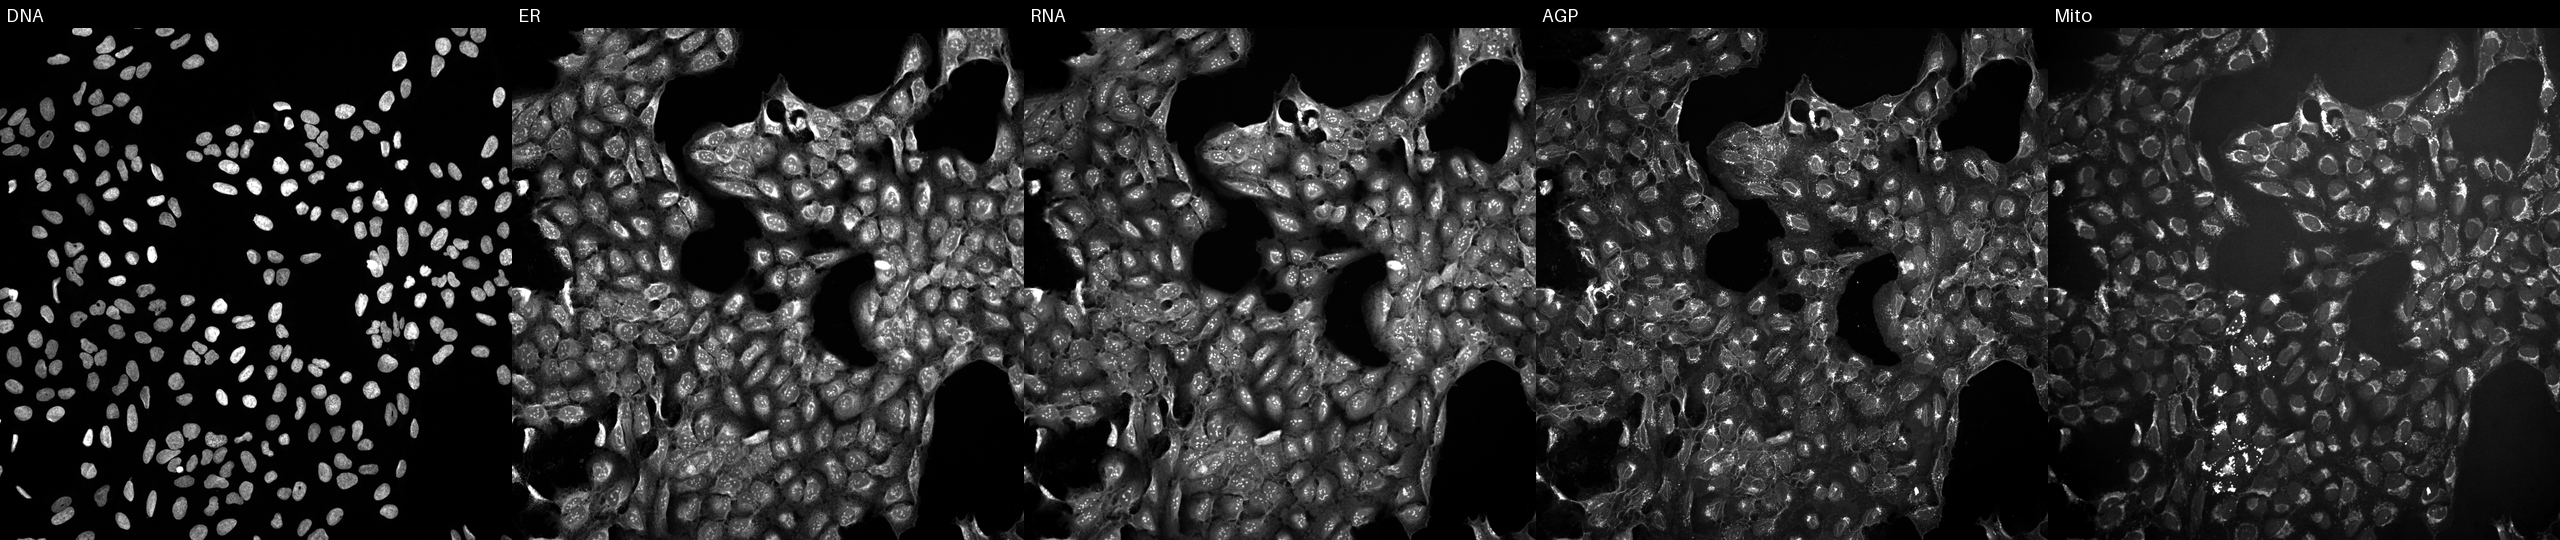
JUMP Cell Painting — TARGET2 plate. U2OS cells exposed to a small-molecule compound (InChIKey LLIFMNUXGDHTRO-UHFFFAOYSA-N) [SMILES: Cc1noc(-c2ccc(CSCCC(=O)O)cc2)c1NC(=O)OC(C)c1ccccc1Cl] (JUMP id JCP2022_050162). From left to right: DNA, ER, RNA, AGP, and Mito. Source 10, plate Dest210803-153958, well P09.